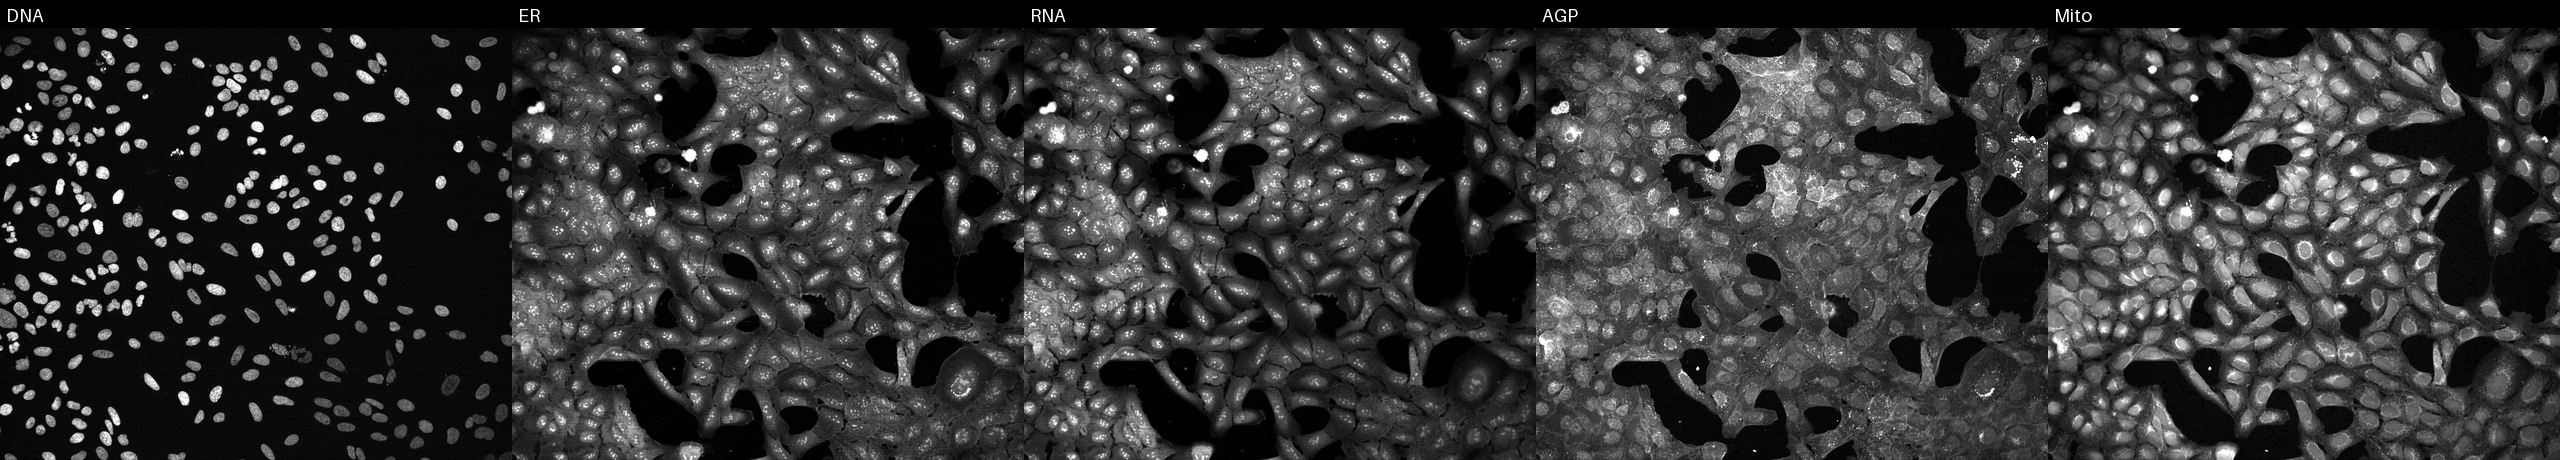
This image strip shows the five Cell Painting channels for a single field of U2OS cells CRISPR-edited to disrupt CA7 (JUMP id JCP2022_800983). The five panels, left to right, show DNA, ER, RNA, AGP, and Mito.